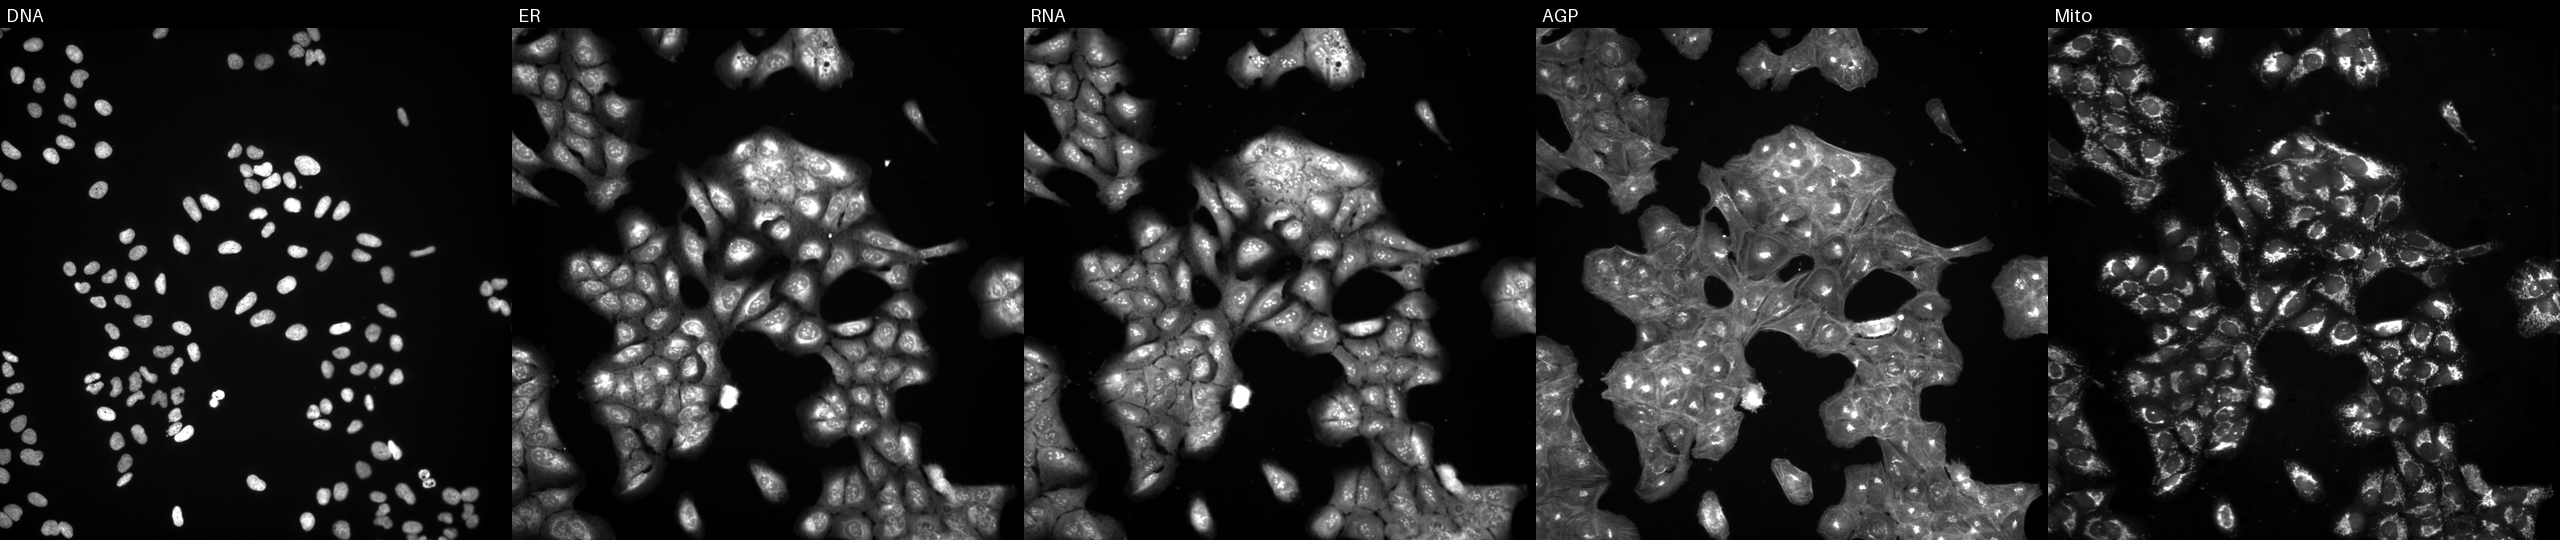
U2OS cells, Cell Painting assay, treated with a small-molecule compound (InChIKey FKKXHLKYQGAJFE-UHFFFAOYSA-N) (JUMP id JCP2022_021220). Channels (left→right): DNA, ER, RNA, AGP, and Mito. Each panel is percentile-stretched 16-bit fluorescence.